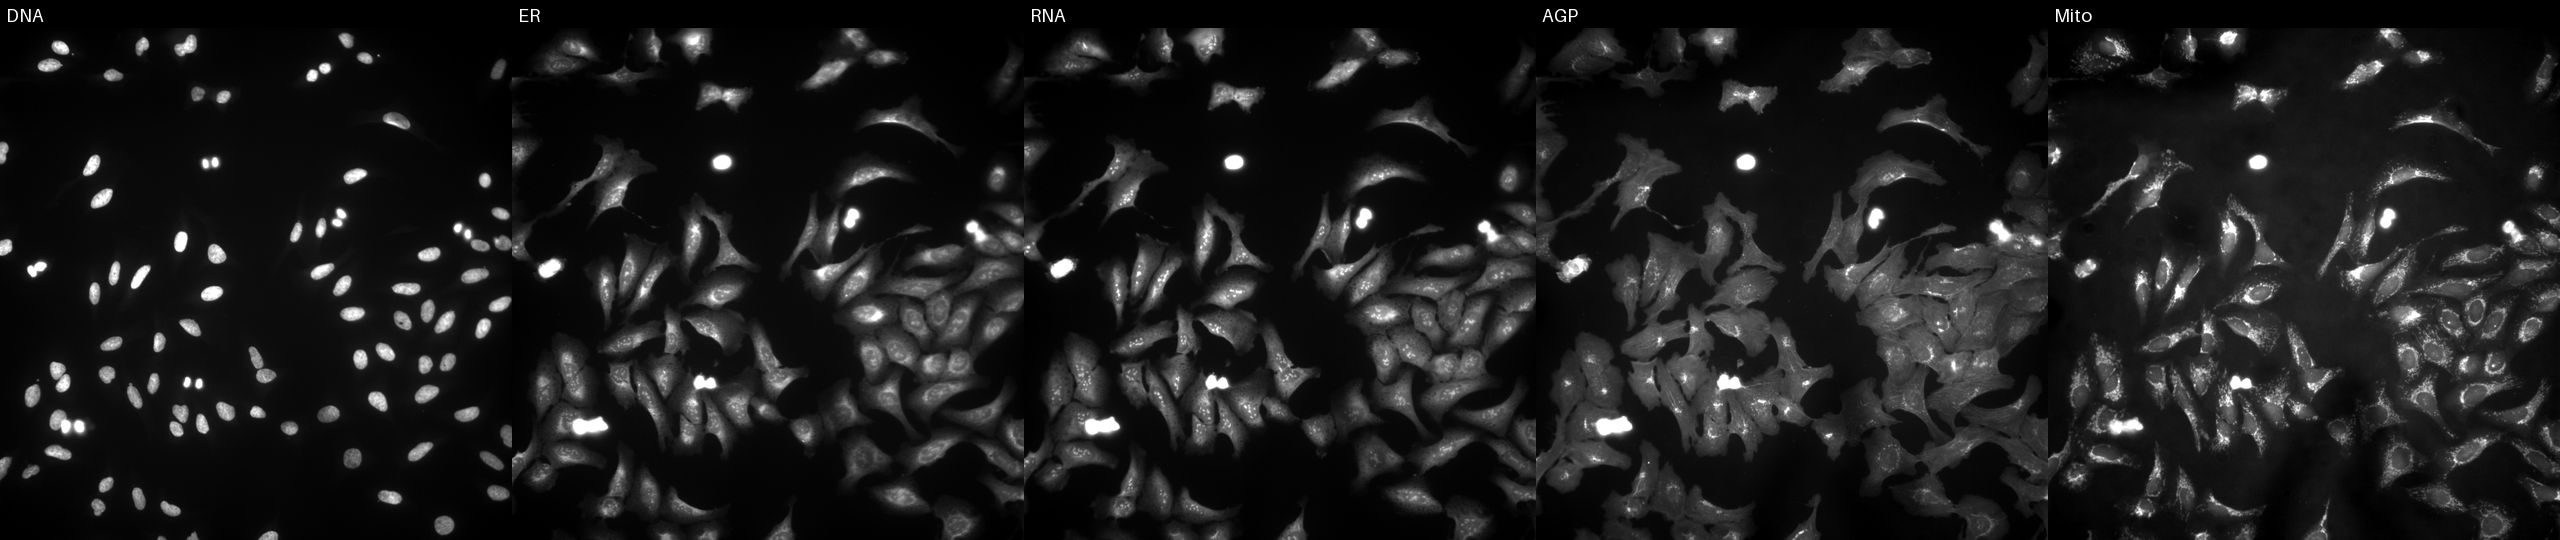
U2OS cells, Cell Painting assay, expressing BFP (ORF negative control). From left to right: DNA, ER, RNA, AGP, and Mito. Each panel is percentile-stretched 16-bit fluorescence. Source 4, plate BR00123506, well I21.